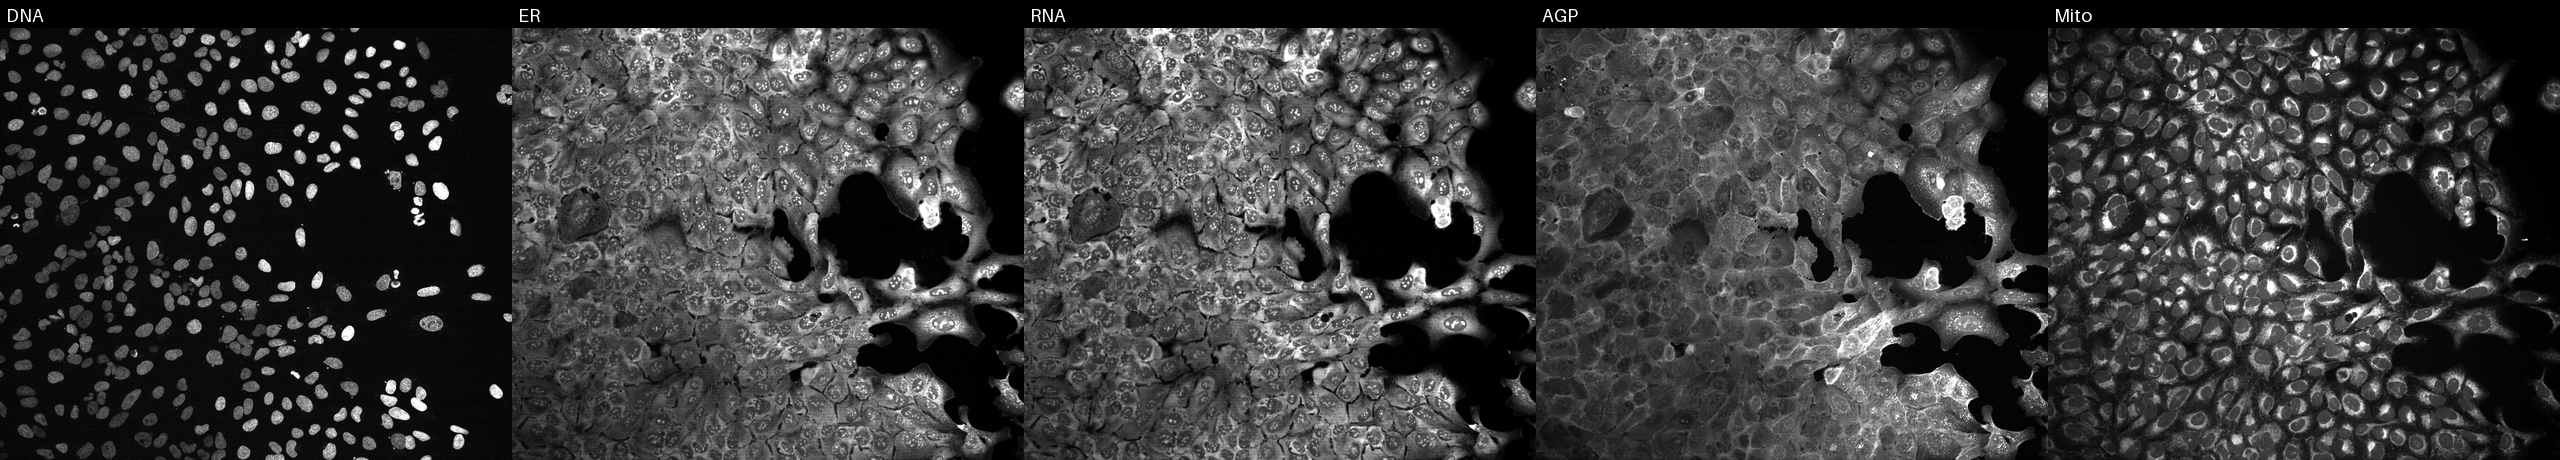
This image strip shows the five Cell Painting channels for a single field of U2OS cells following CRISPR knockout of POU6F2 (JUMP id JCP2022_805389). Channels (left→right): DNA, ER, RNA, AGP, and Mito.